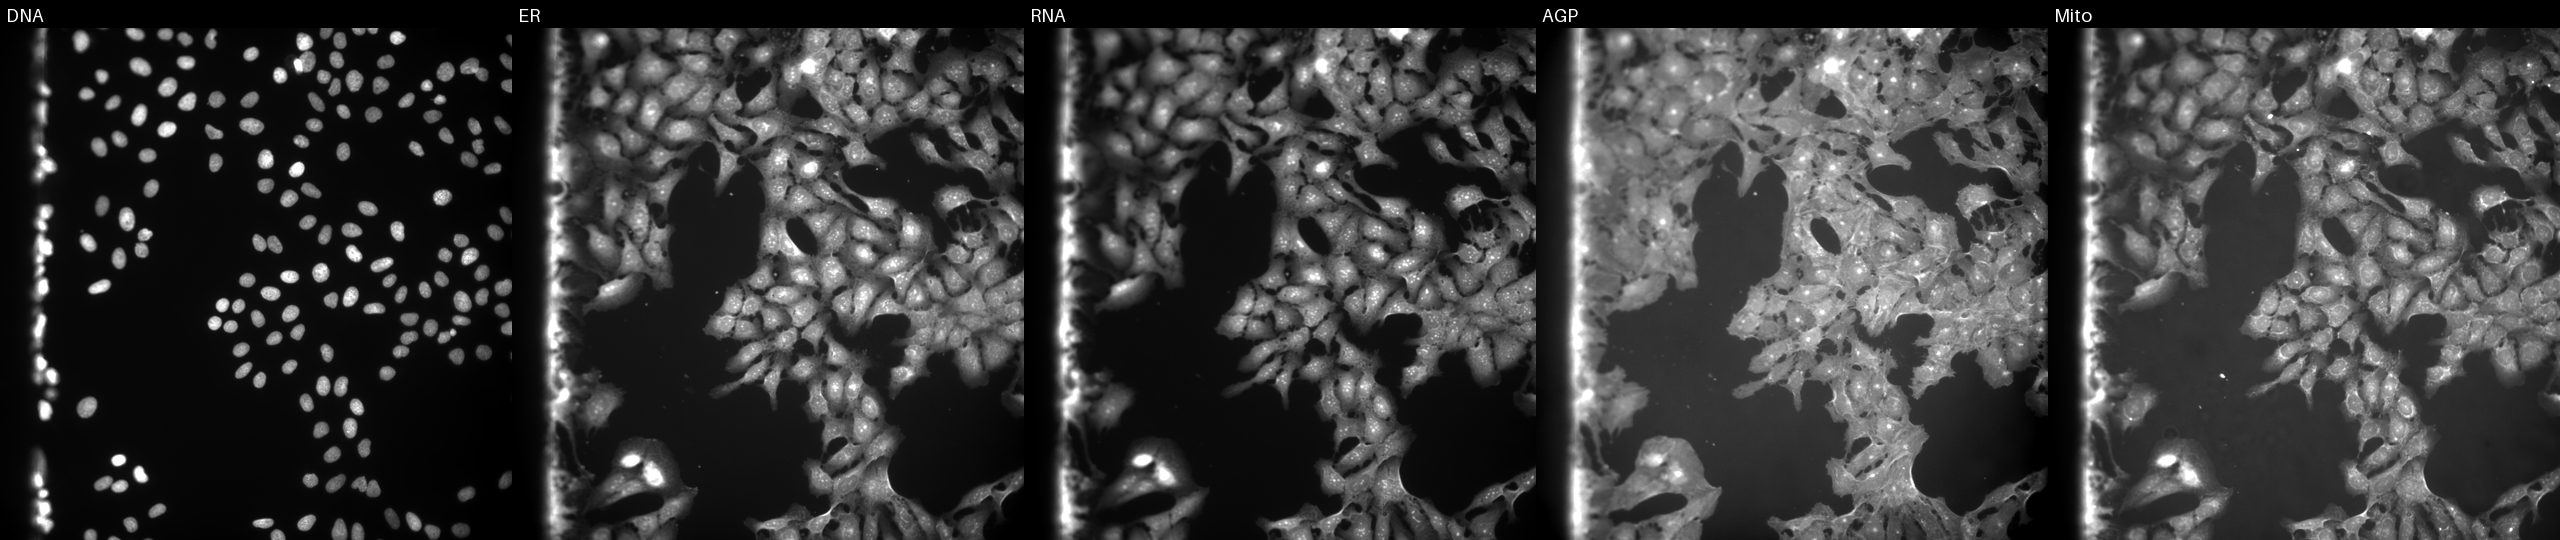
U2OS cells, Cell Painting assay, treated with FK-866 (positive-control compound). Panels show, left to right, DNA (nuclei); ER (endoplasmic reticulum); RNA (nucleoli and cytoplasmic RNA); AGP (actin cytoskeleton, Golgi, and plasma membrane); Mito (mitochondria). Each panel is percentile-stretched 16-bit fluorescence.